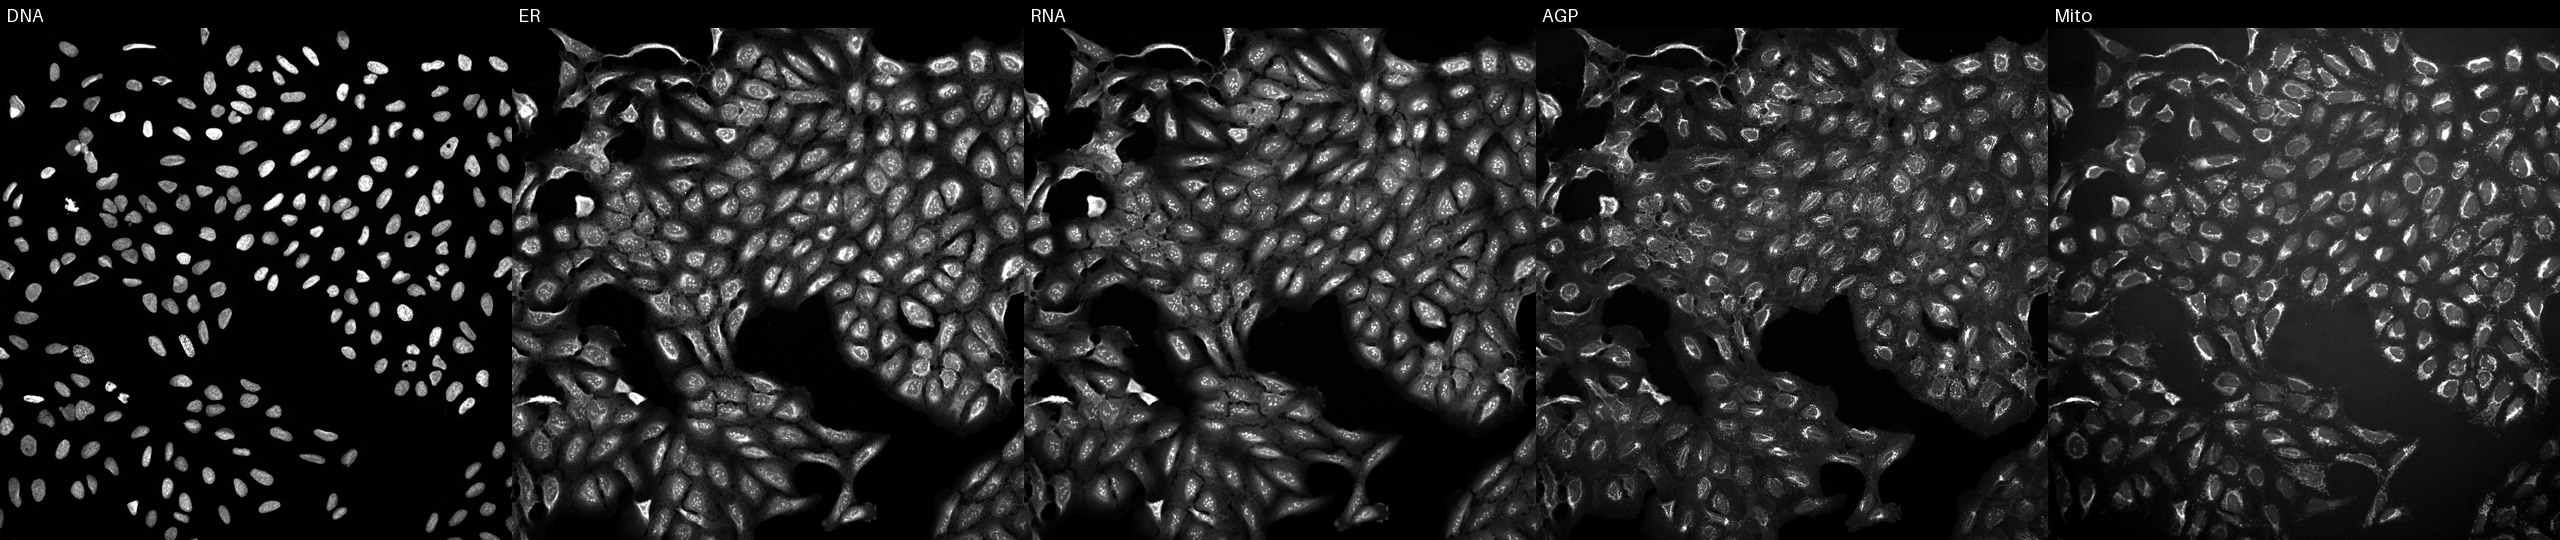
JUMP Cell Painting — TARGET2 plate. U2OS cells perturbed with a small-molecule compound (InChIKey ZRALSGWEFCBTJO-UHFFFAOYSA-N) (JUMP id JCP2022_115134). Channels (left→right): Hoechst 33342, concanavalin A, SYTO 14, phalloidin and WGA, MitoTracker.